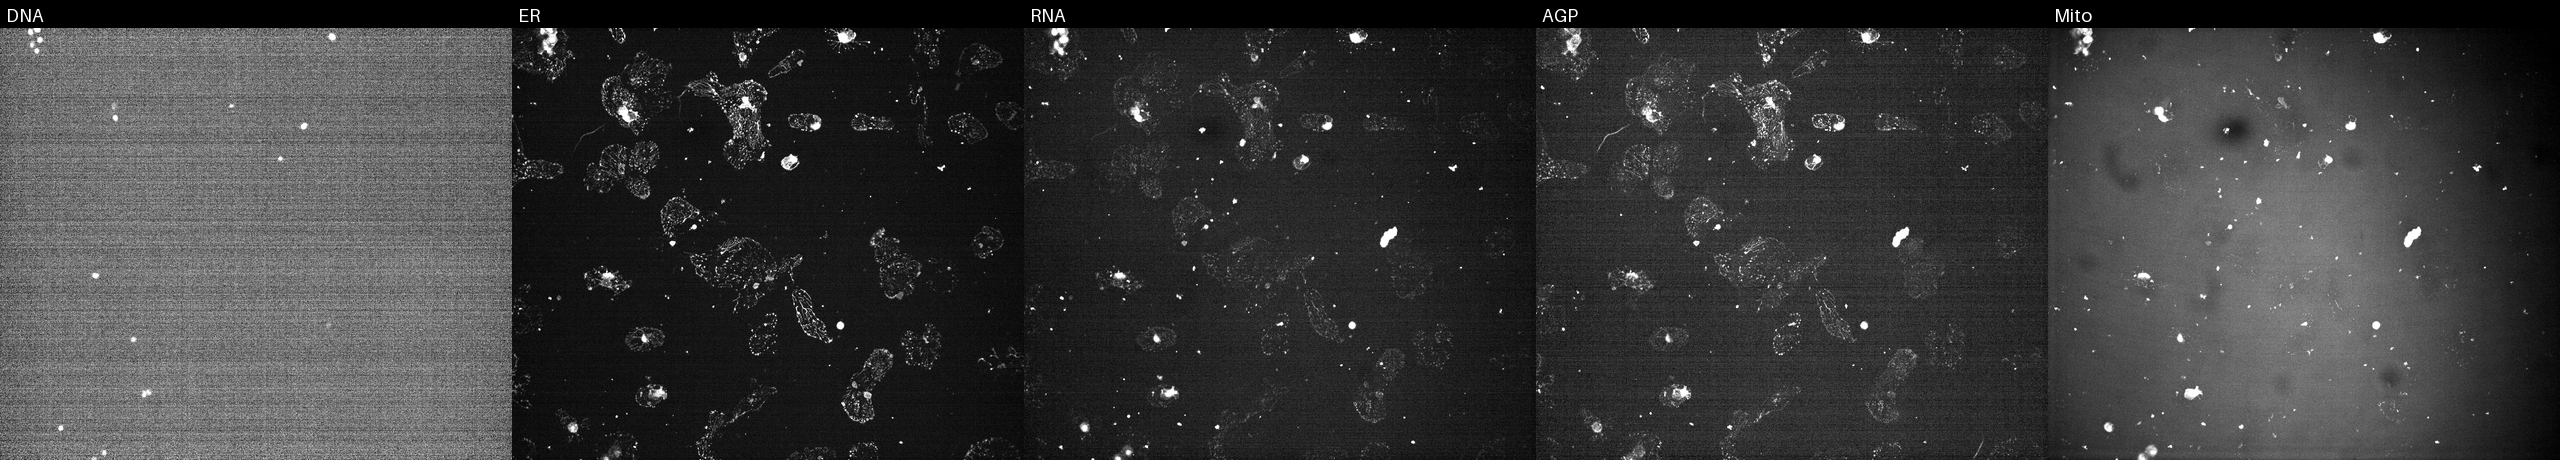
Five-channel Cell Painting image of U2OS cells treated with a small-molecule compound (InChIKey CANBMWXJDLUDFF-UHFFFAOYSA-N). From left to right: Hoechst 33342, concanavalin A, SYTO 14, phalloidin and WGA, MitoTracker.